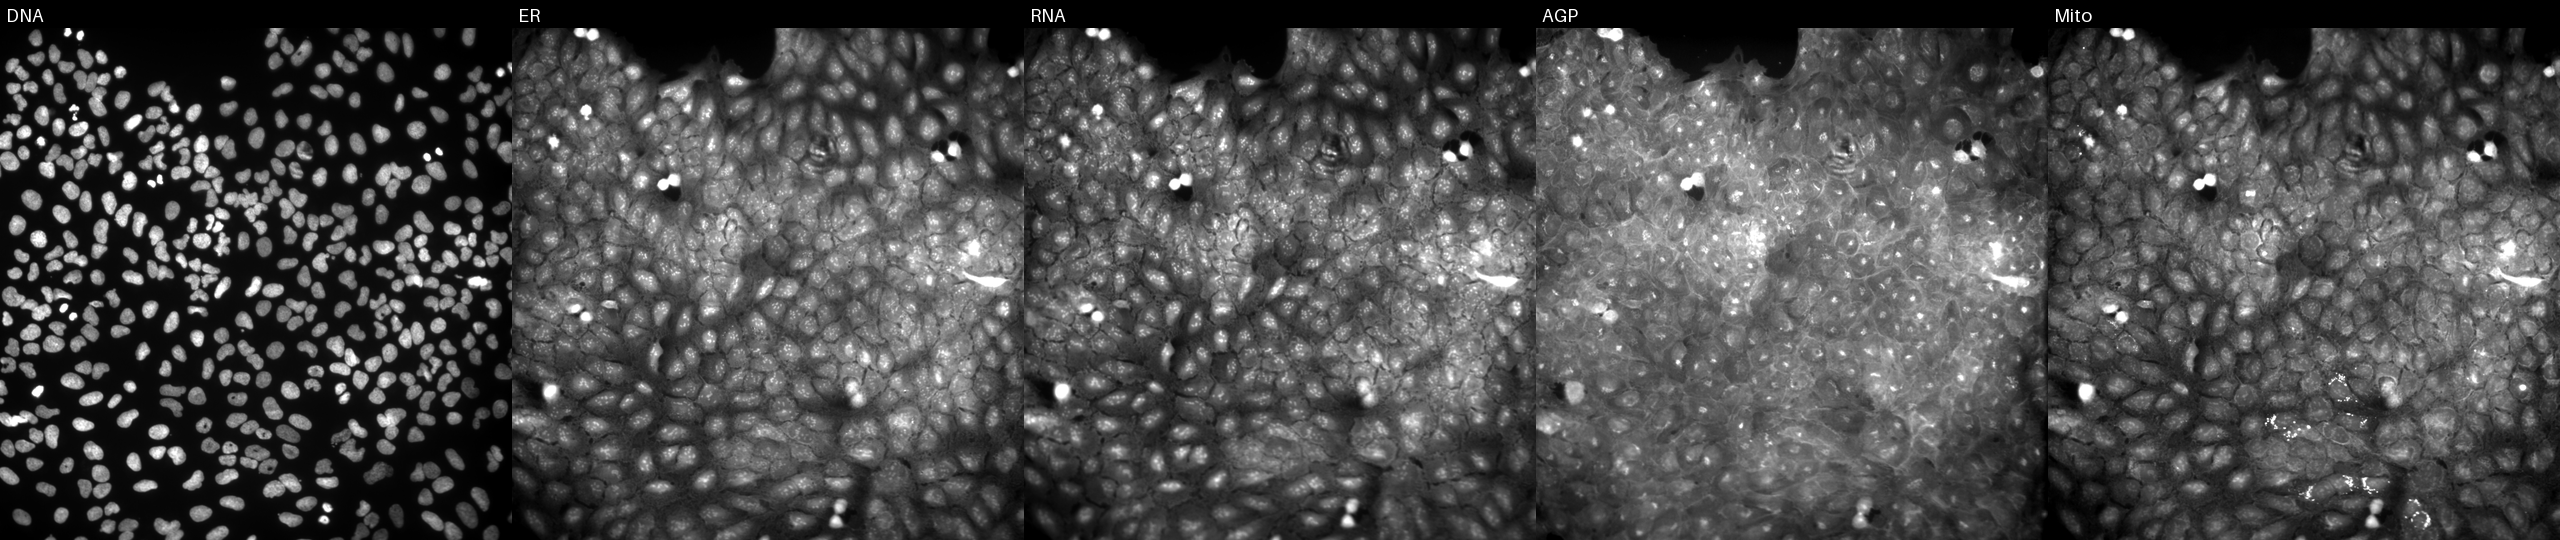
This image strip shows the five Cell Painting channels for a single field of U2OS cells perturbed with a small-molecule compound [SMILES: COc1ccc(Nc2cc(O)n(CCc3ccccc3)c2O)cc1]. The five panels, left to right, show Hoechst 33342, concanavalin A, SYTO 14, phalloidin and WGA, MitoTracker.